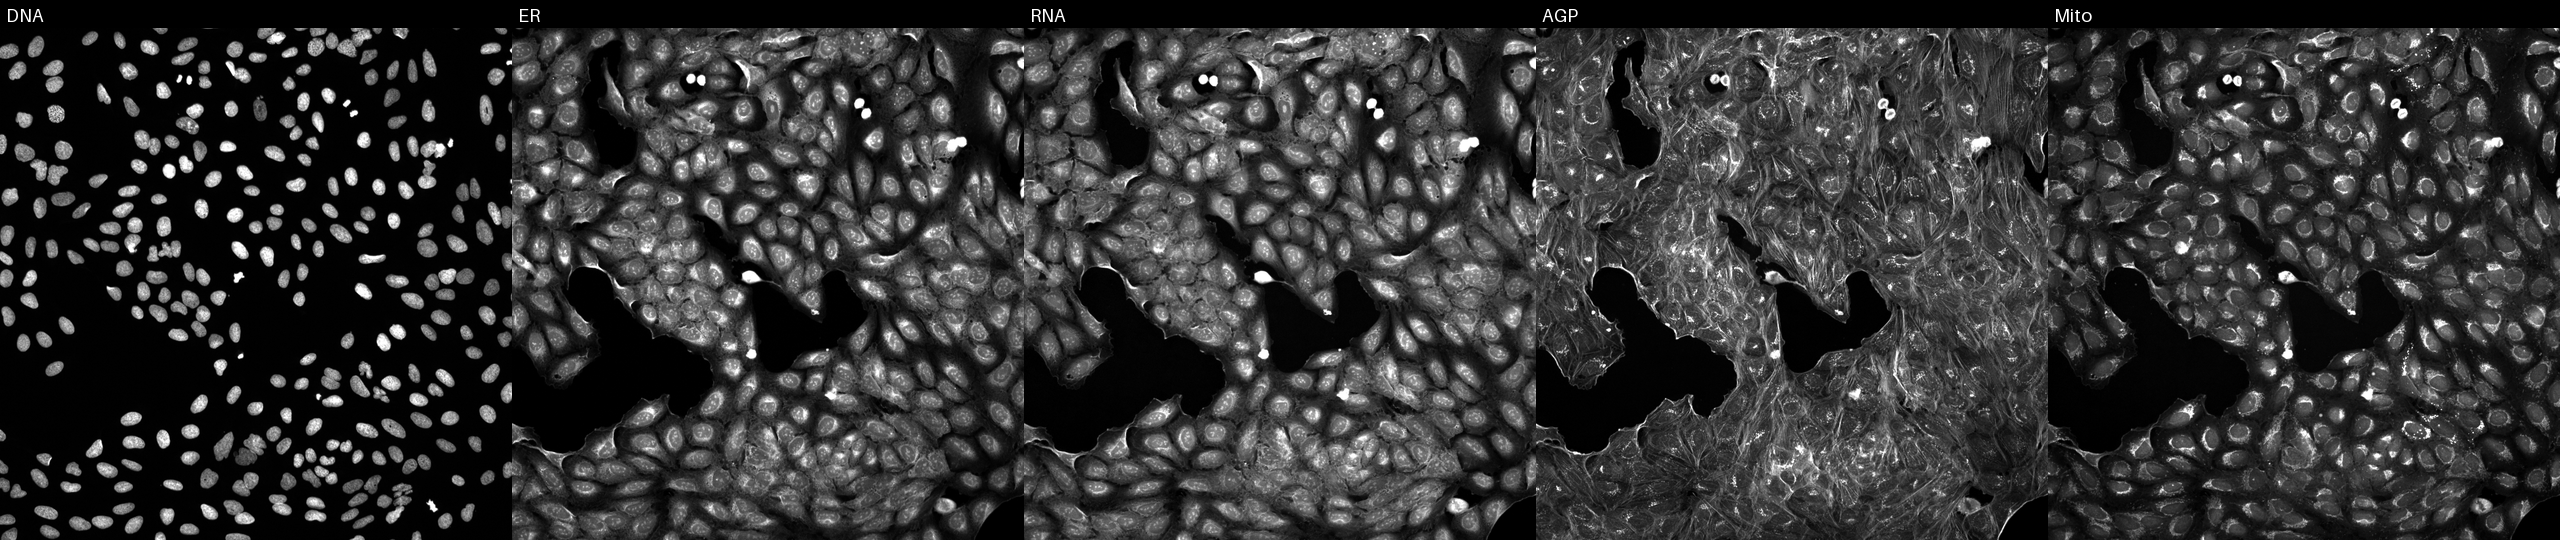
This image strip shows the five Cell Painting channels for a single field of U2OS cells exposed to DMSO alone as a negative control (JUMP id JCP2022_033924). Channels (left→right): Hoechst 33342, concanavalin A, SYTO 14, phalloidin and WGA, MitoTracker.